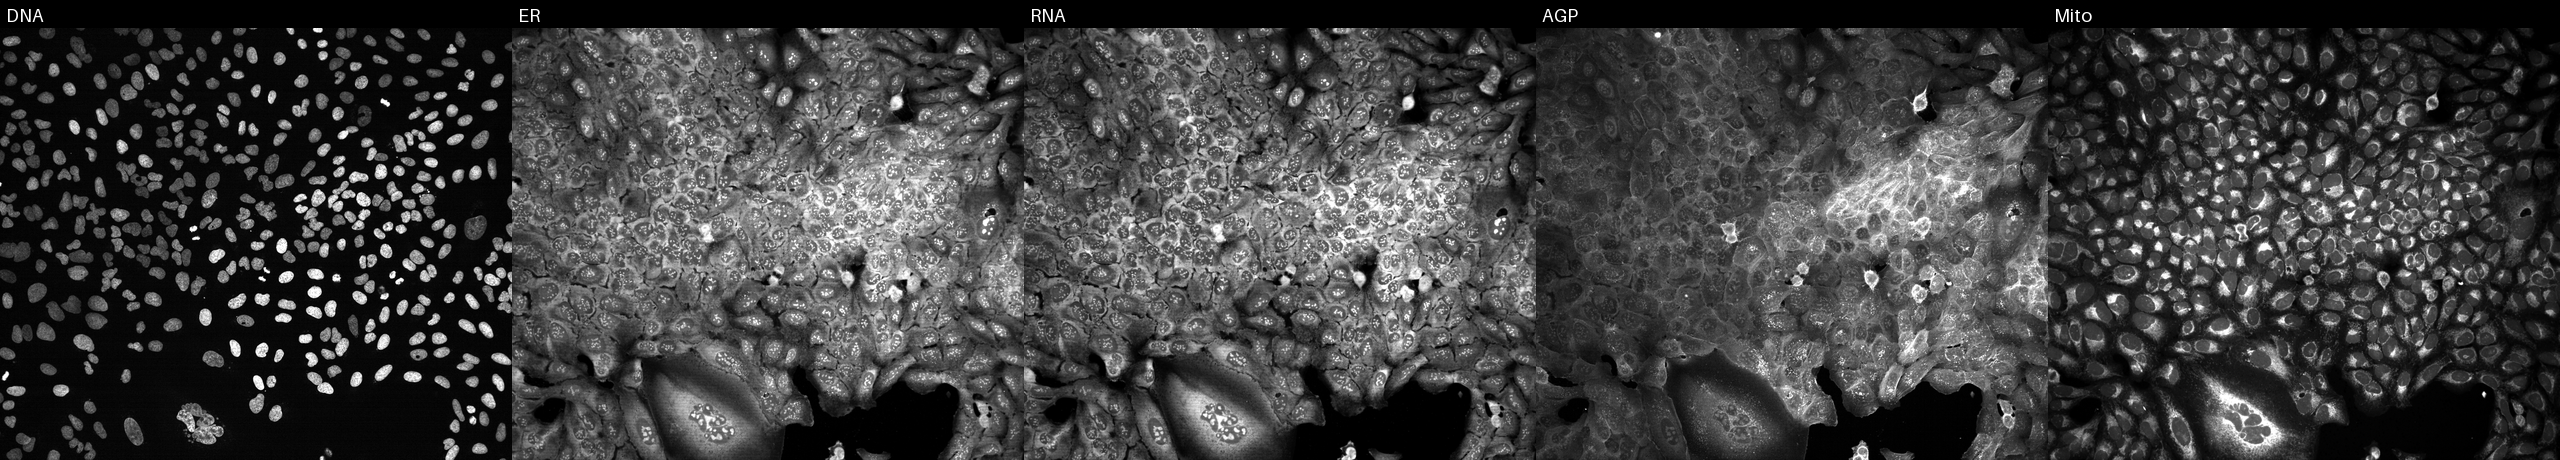
From left to right: DNA (nuclei); ER (endoplasmic reticulum); RNA (nucleoli and cytoplasmic RNA); AGP (actin cytoskeleton, Golgi, and plasma membrane); Mito (mitochondria). U2OS osteosarcoma cells CRISPR-edited to disrupt PIDD1. Cell Painting assay, JUMP-CP dataset. Source 13, plate CP-CC9-R6-19, well I13.